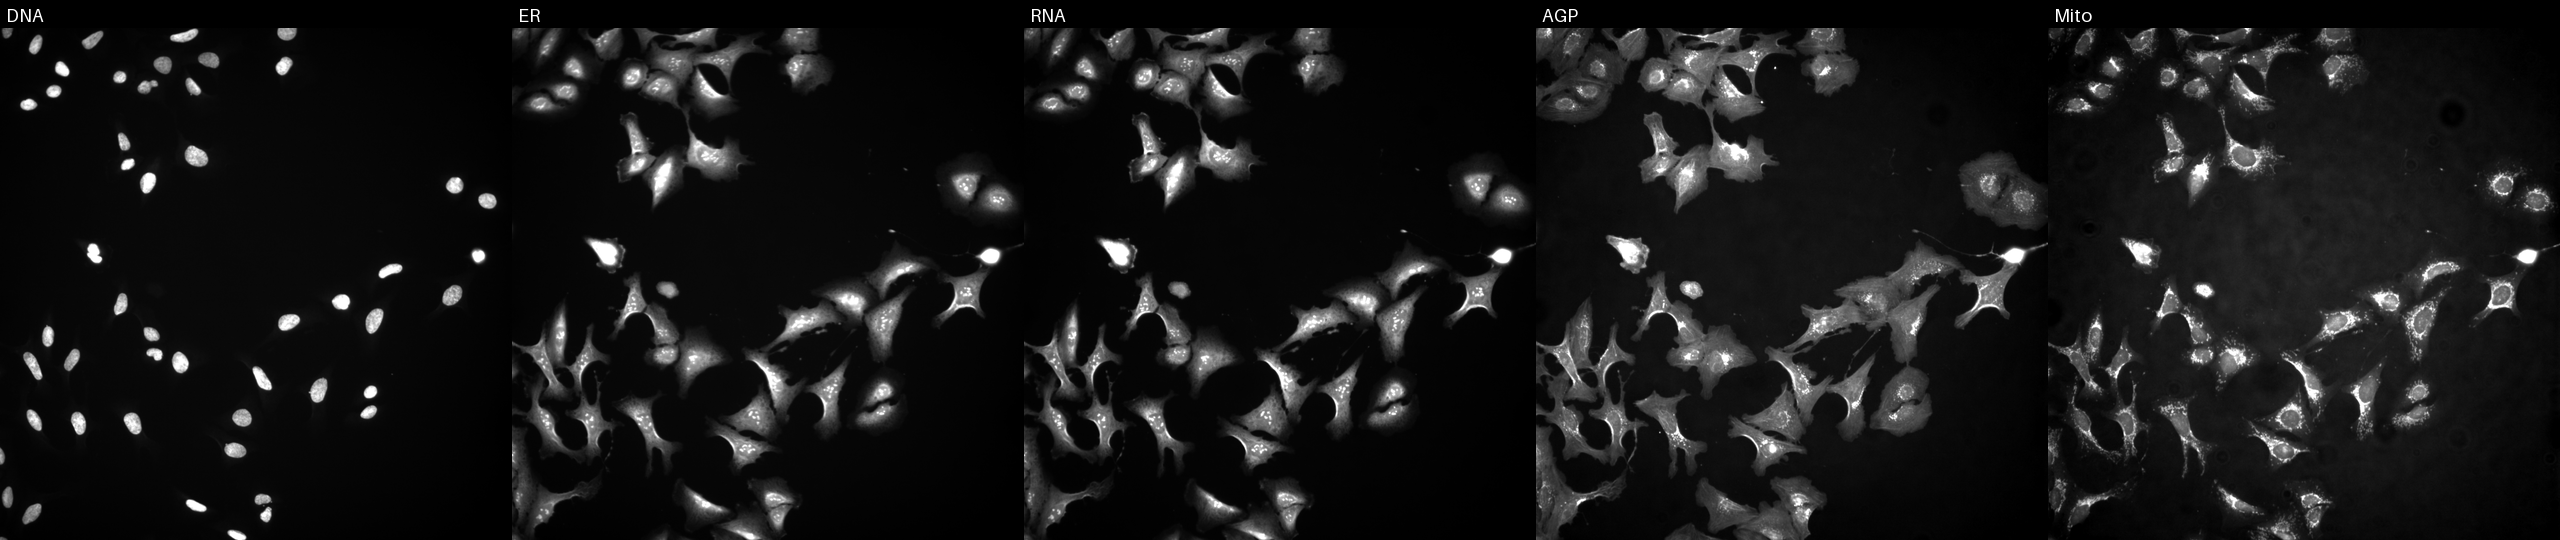
Five-channel Cell Painting image of U2OS cells transduced with an ORF construct for ZNF280A. From left to right: DNA, ER, RNA, AGP, and Mito.